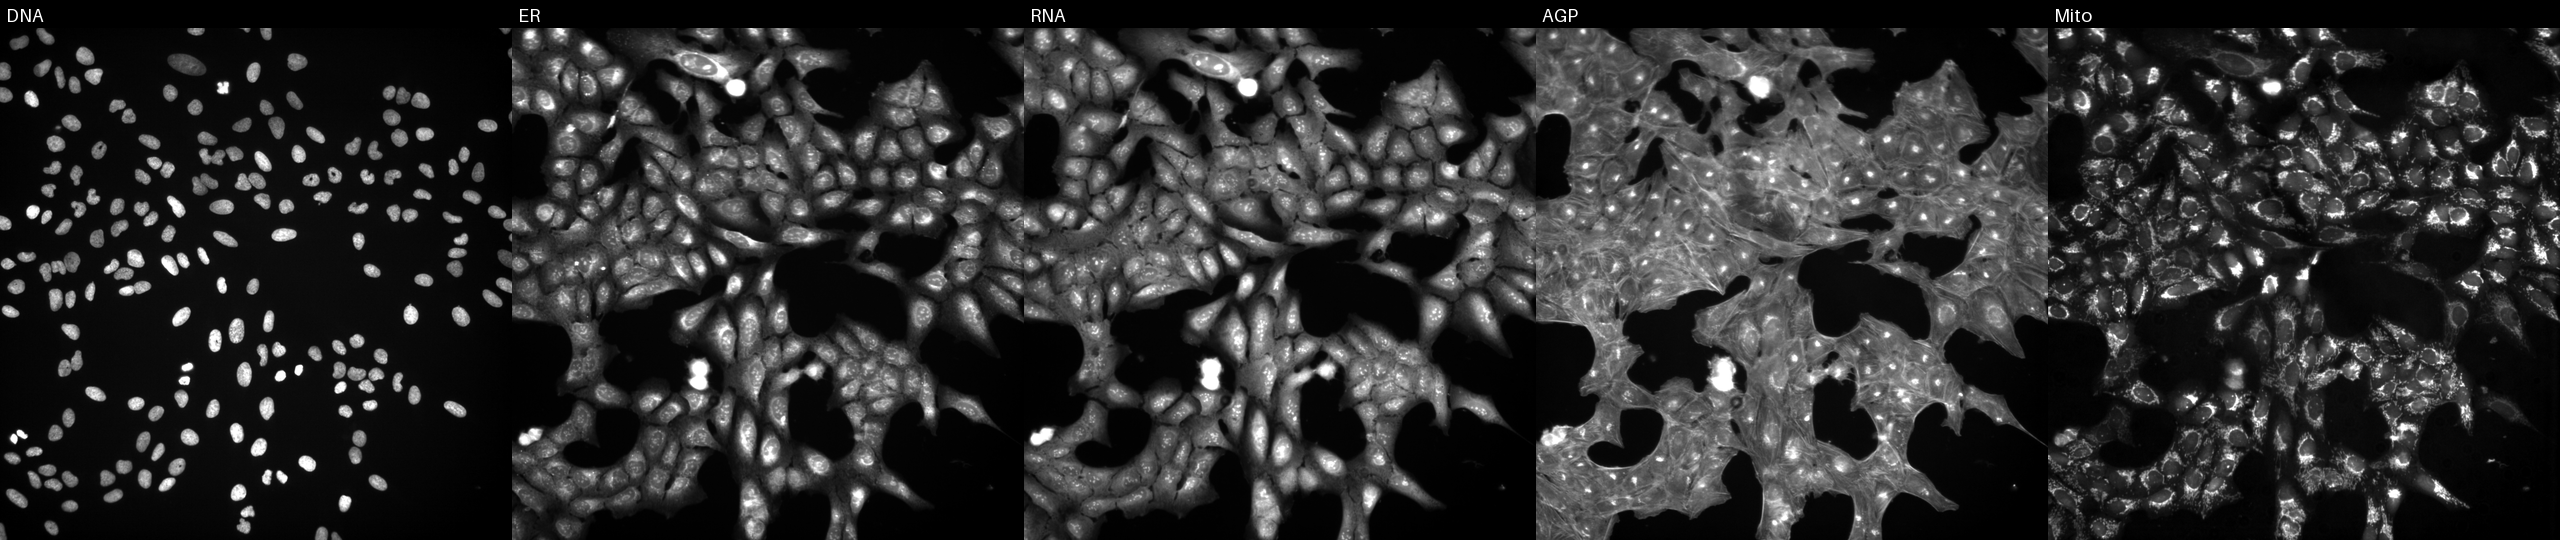
Channels (left→right): DNA (nuclei); ER (endoplasmic reticulum); RNA (nucleoli and cytoplasmic RNA); AGP (actin cytoskeleton, Golgi, and plasma membrane); Mito (mitochondria). U2OS osteosarcoma cells exposed to a small-molecule compound (InChIKey FMYGNANMYYHBSU-UHFFFAOYSA-N) (JUMP id JCP2022_021678). Cell Painting assay, JUMP-CP dataset. Source 3, plate JCPQC053, well B15.